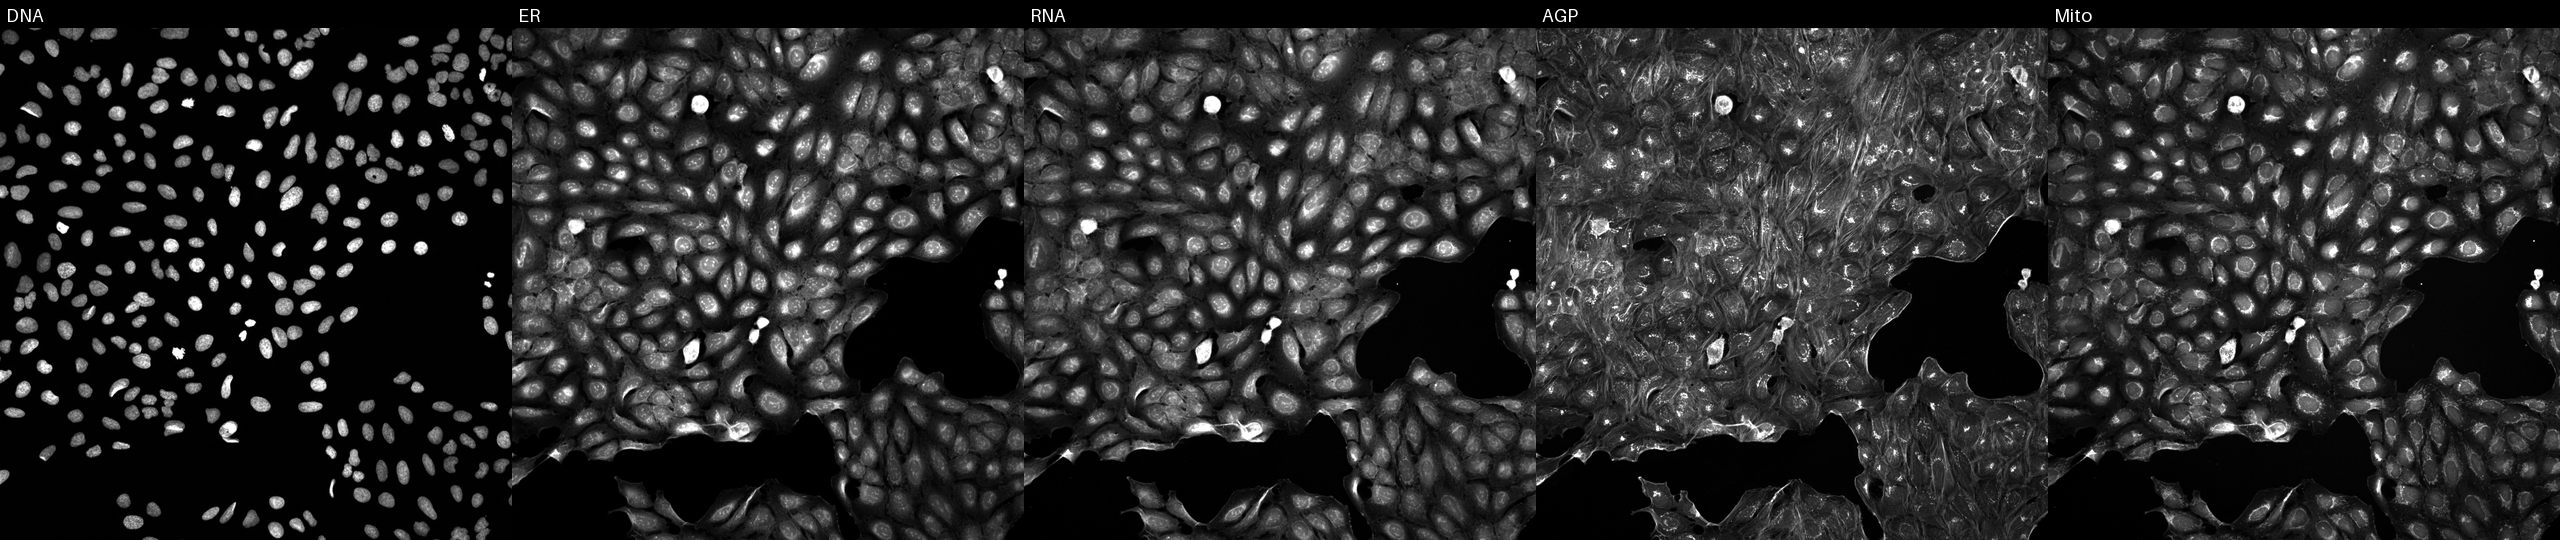
This image strip shows the five Cell Painting channels for a single field of U2OS cells treated with a small-molecule compound. From left to right: DNA, ER, RNA, AGP, and Mito. Source 5, plate APTJUM106, well B11.